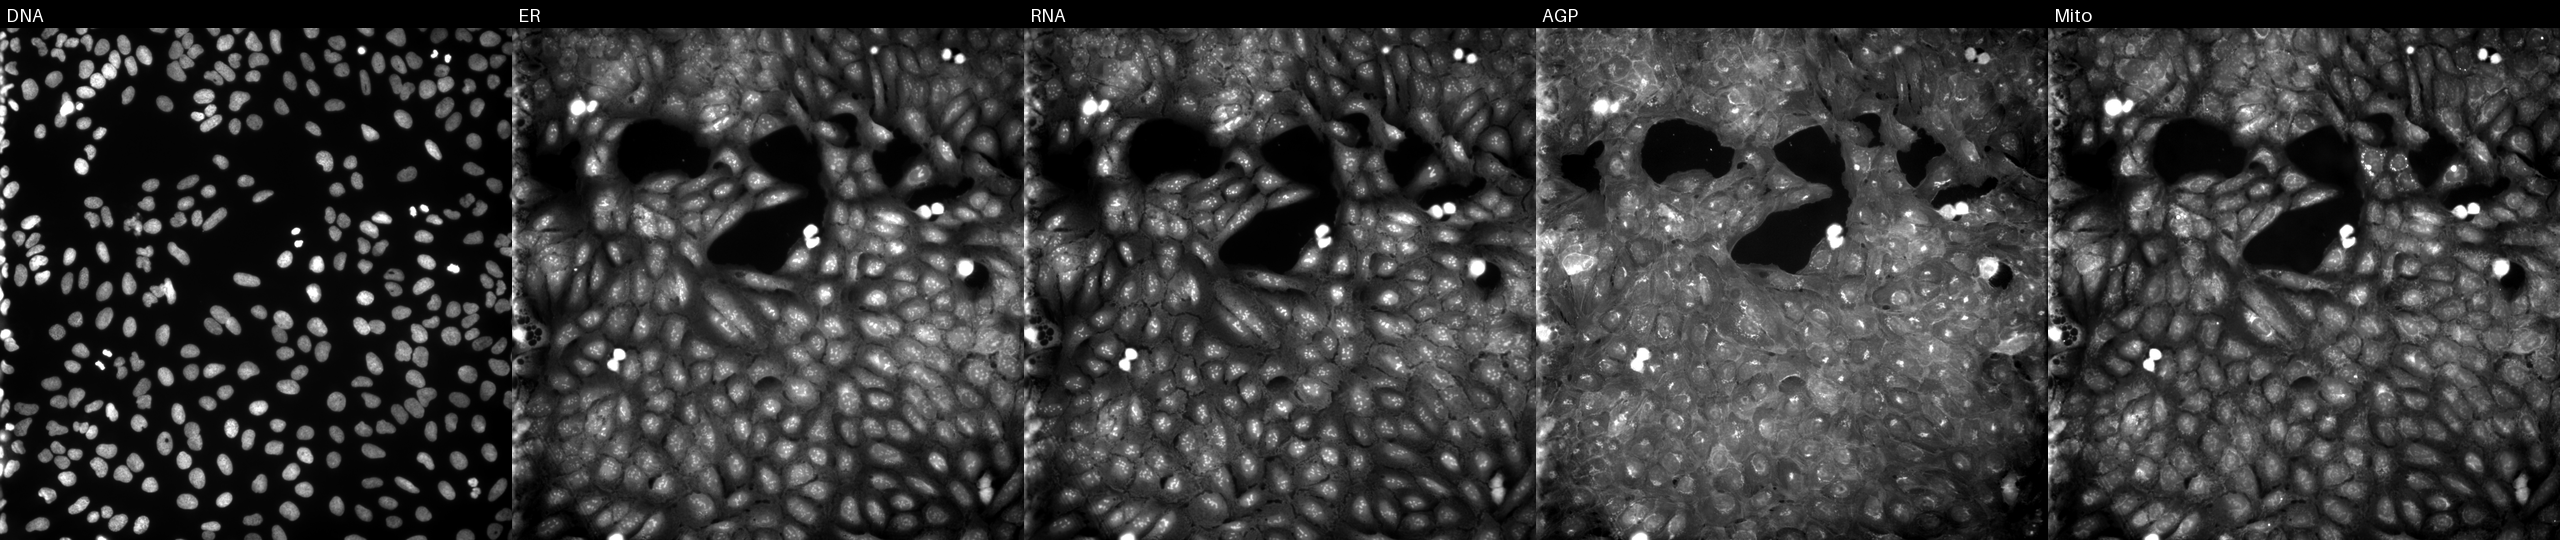
U2OS cells, Cell Painting assay, perturbed with a small-molecule compound (InChIKey ZEJBYFGPGCVHTI-UHFFFAOYSA-N). Channels (left→right): Hoechst 33342, concanavalin A, SYTO 14, phalloidin and WGA, MitoTracker. Each panel is percentile-stretched 16-bit fluorescence. Source 9, plate GR00003381, well E20.